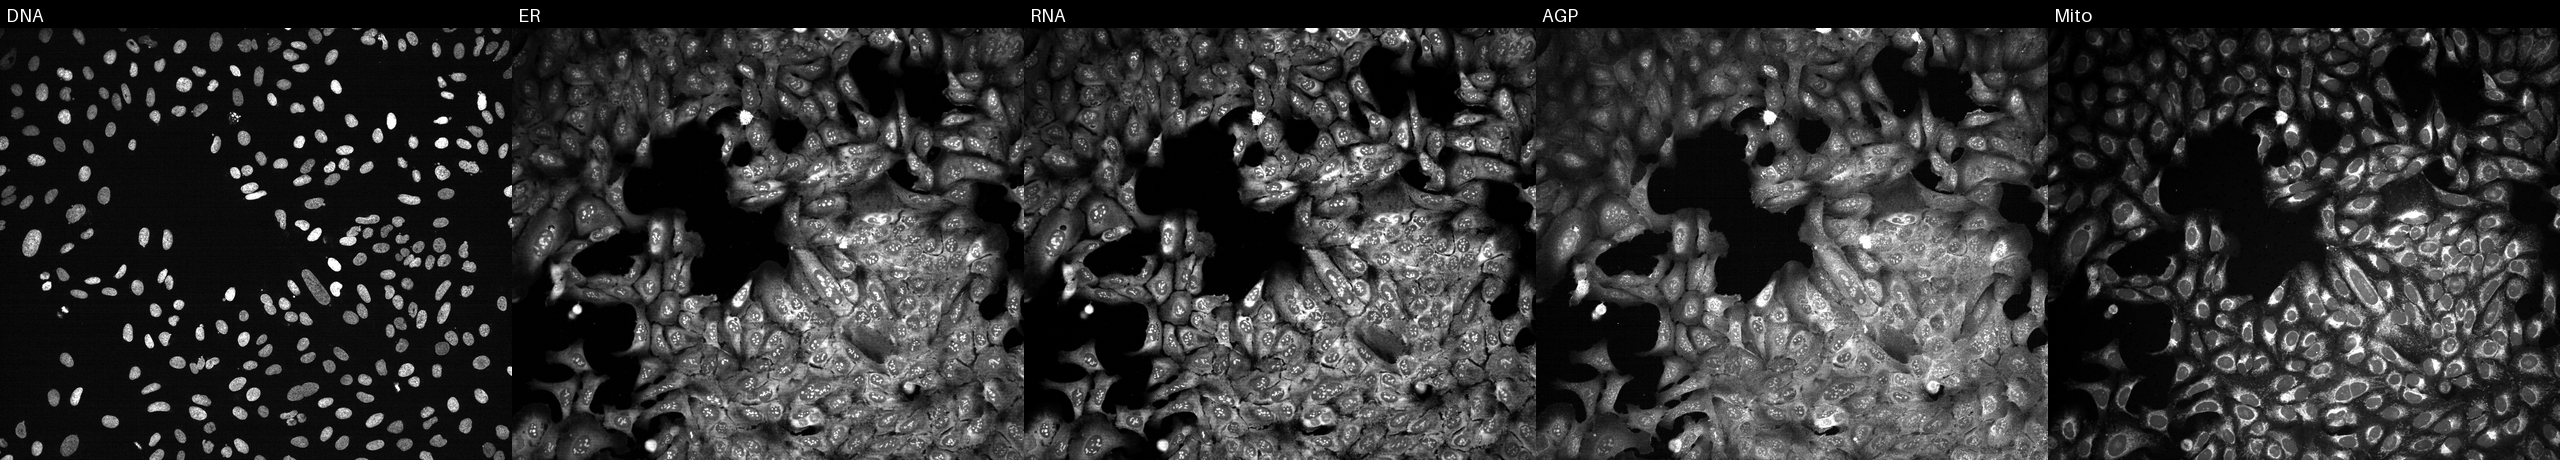
Channels (left→right): DNA, ER, RNA, AGP, and Mito. U2OS osteosarcoma cells CRISPR-edited to disrupt STX1A. Cell Painting assay, JUMP-CP dataset. Source 13, plate CP-CC9-R4-03, well N18.